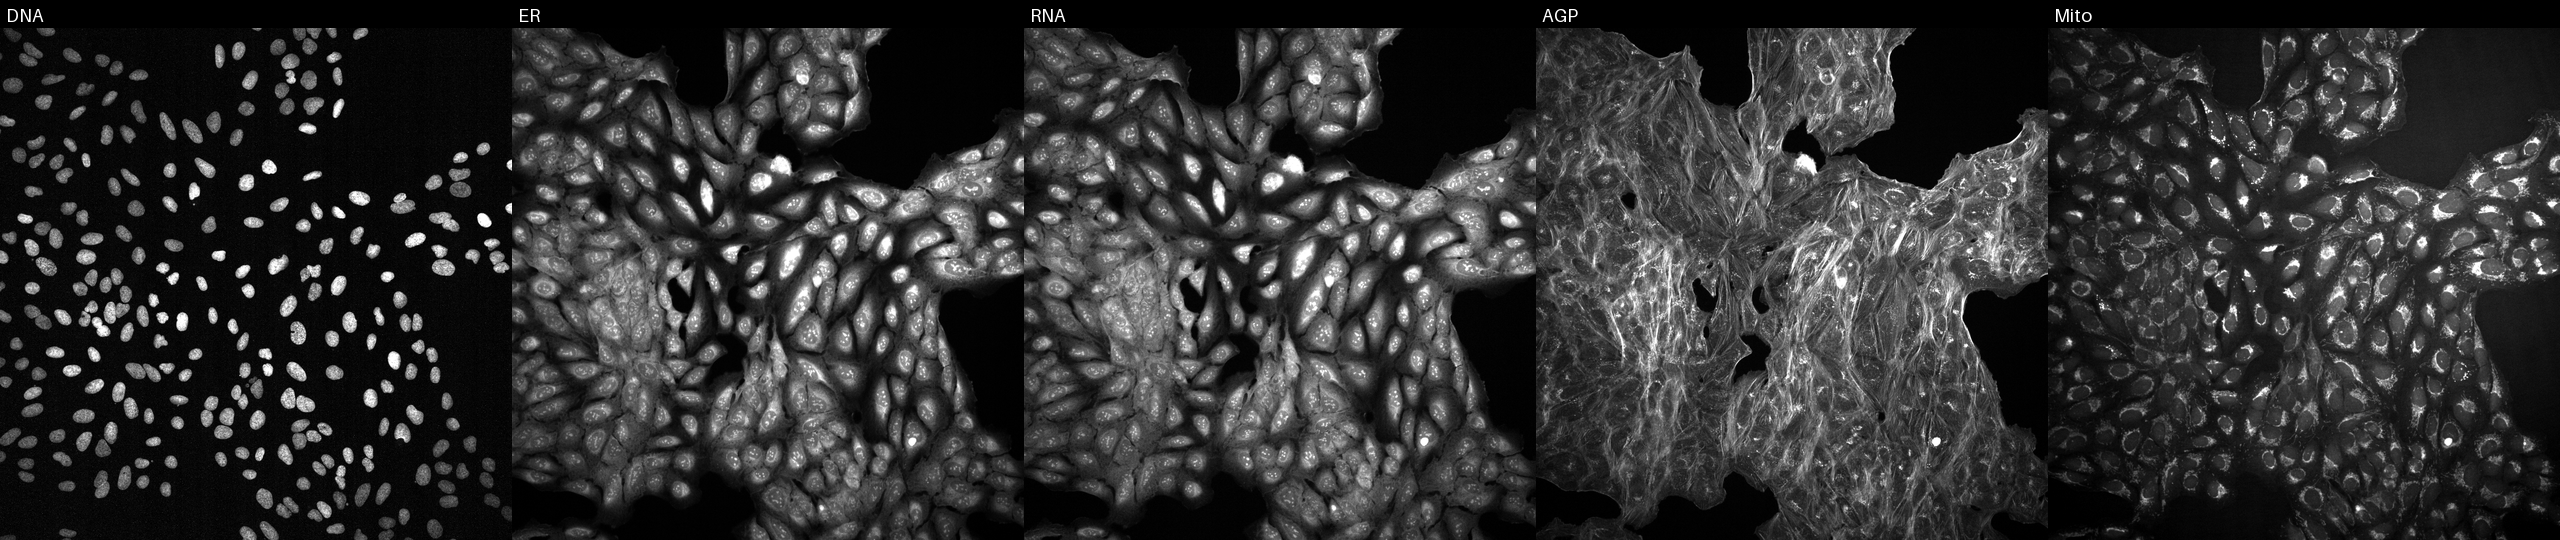
High-content fluorescence microscopy (Cell Painting). Cell line: U2OS. Perturbation: exposed to DMSO alone as a negative control (JUMP id JCP2022_033924). Panels show, left to right, Hoechst 33342, concanavalin A, SYTO 14, phalloidin and WGA, MitoTracker.